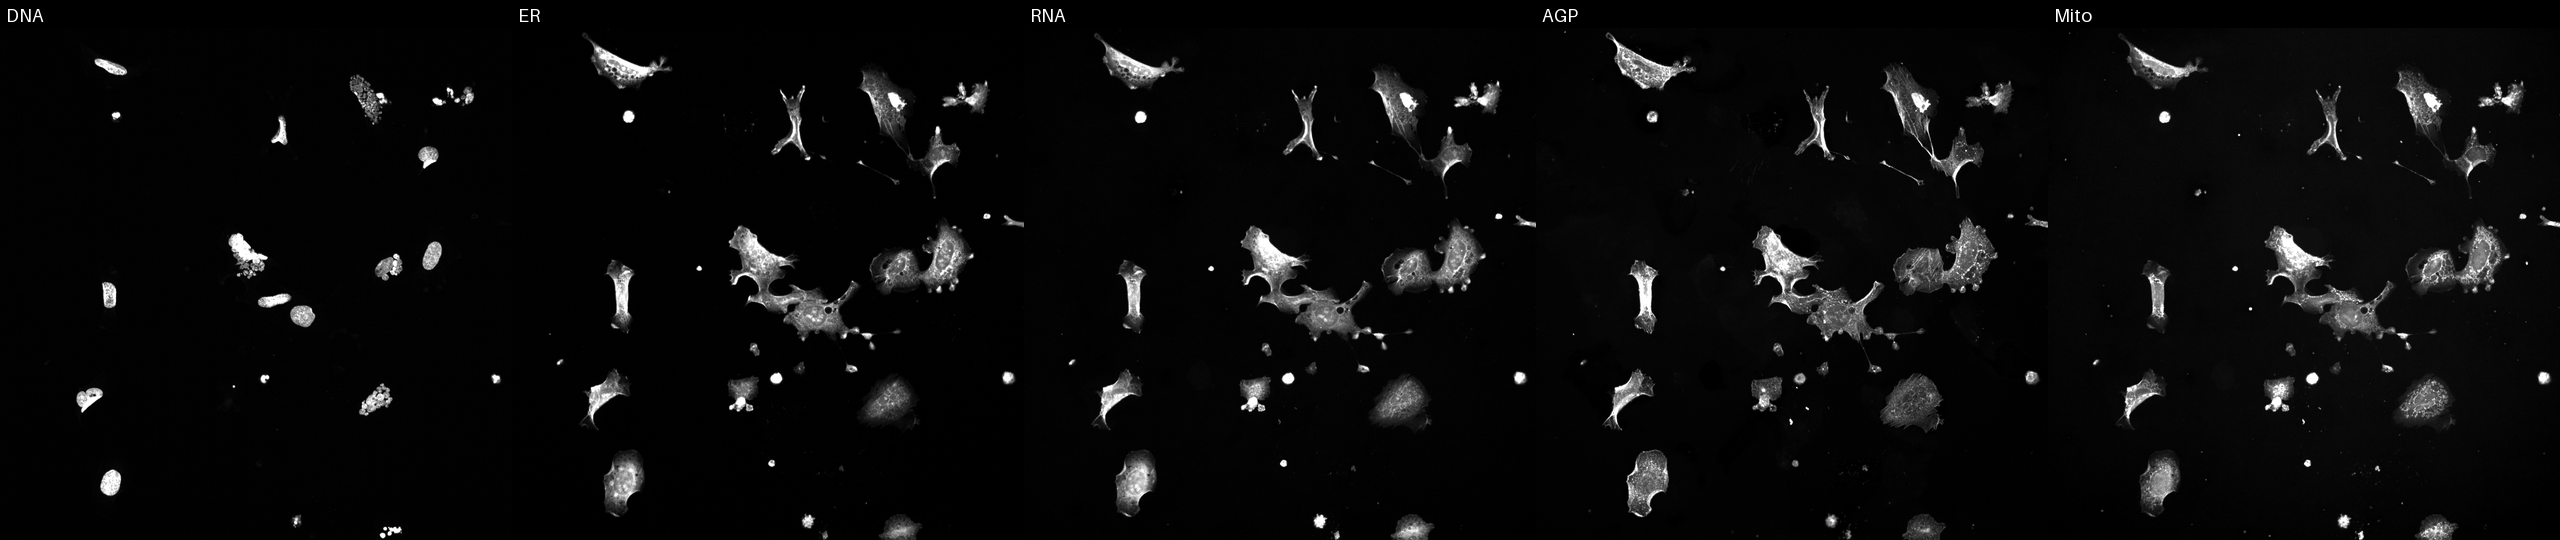
This image strip shows the five Cell Painting channels for a single field of U2OS cells exposed to a small-molecule compound (InChIKey IAKHMKGGTNLKSZ-UHFFFAOYSA-N) (JUMP id JCP2022_033814). From left to right: DNA (nuclei); ER (endoplasmic reticulum); RNA (nucleoli and cytoplasmic RNA); AGP (actin cytoskeleton, Golgi, and plasma membrane); Mito (mitochondria). Source 5, plate ACPJUM051, well F19.